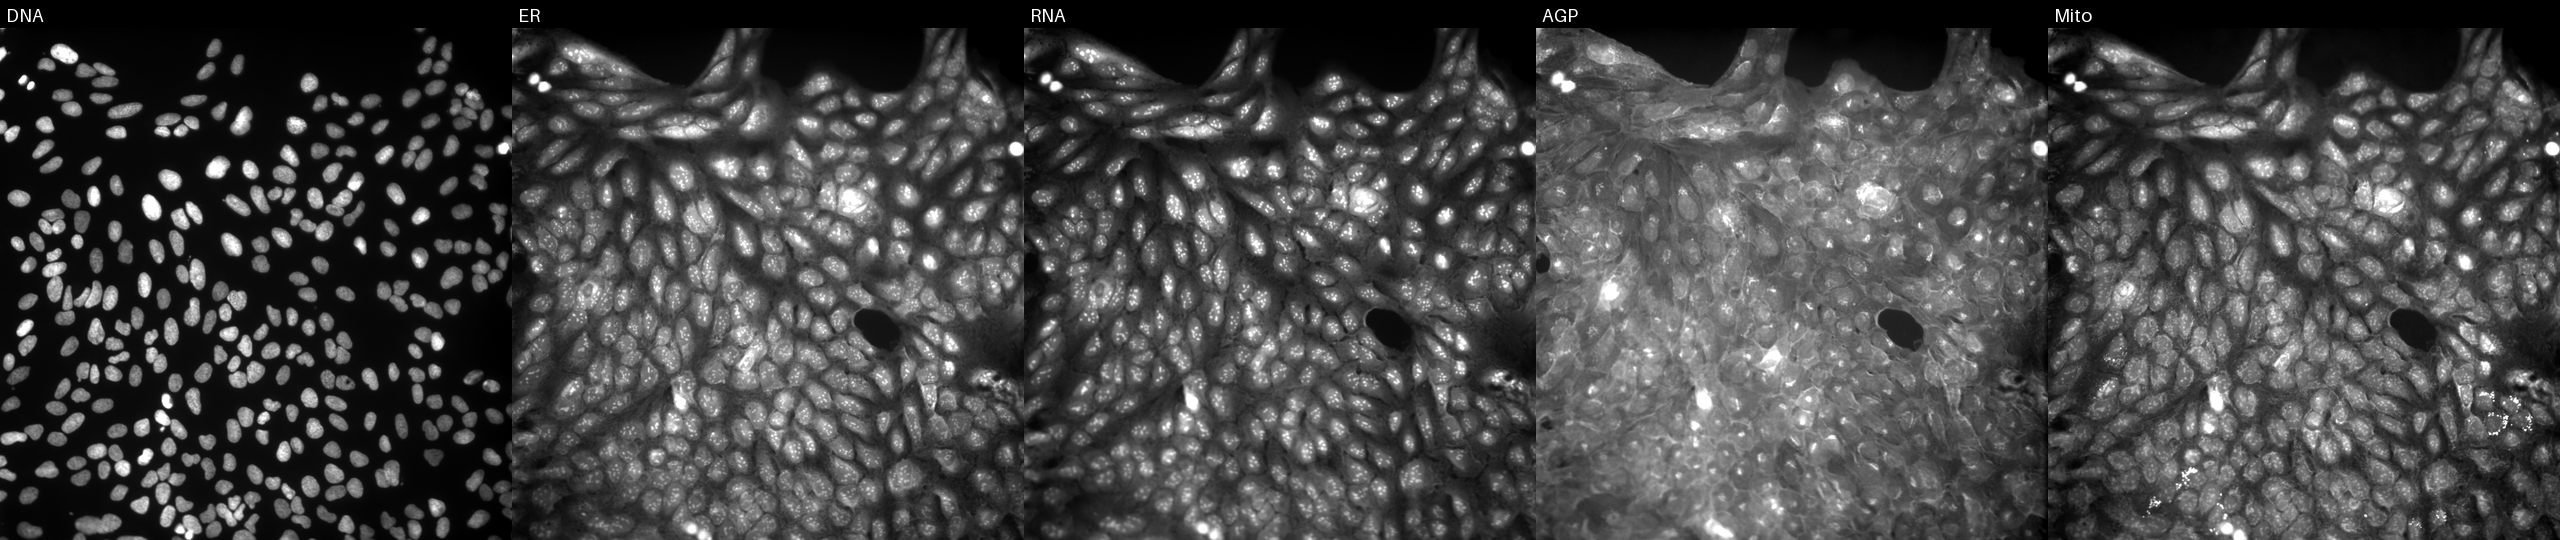
JUMP Cell Painting — COMPOUND plate. U2OS cells exposed to a small-molecule compound (InChIKey MPDGJFXRVIQTKR-UHFFFAOYSA-N) (JUMP id JCP2022_055623). Panels show, left to right, Hoechst 33342, concanavalin A, SYTO 14, phalloidin and WGA, MitoTracker.